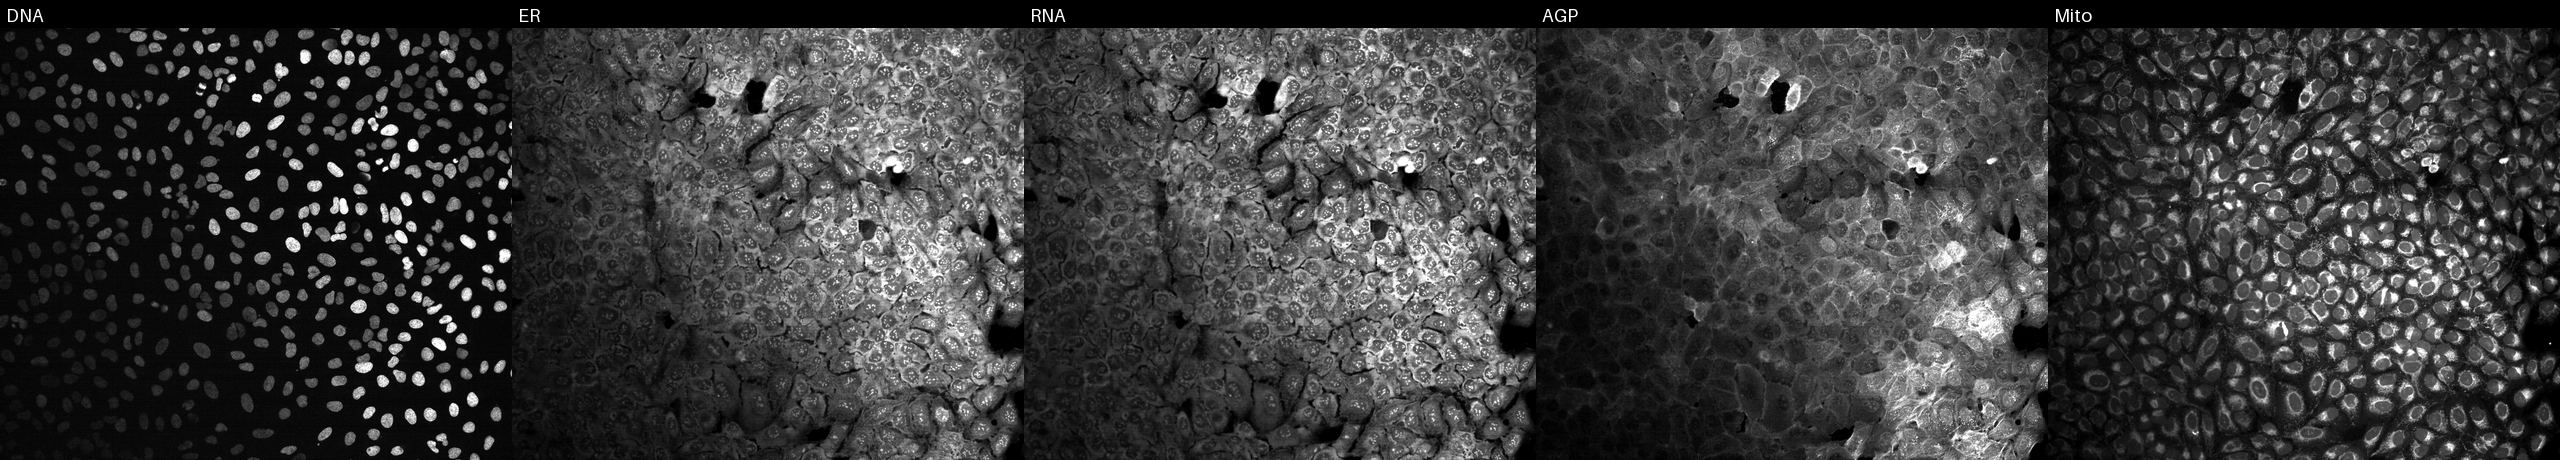
Five-channel Cell Painting image of U2OS cells with a non-targeting CRISPR guide (negative control). Panels show, left to right, Hoechst 33342, concanavalin A, SYTO 14, phalloidin and WGA, MitoTracker.